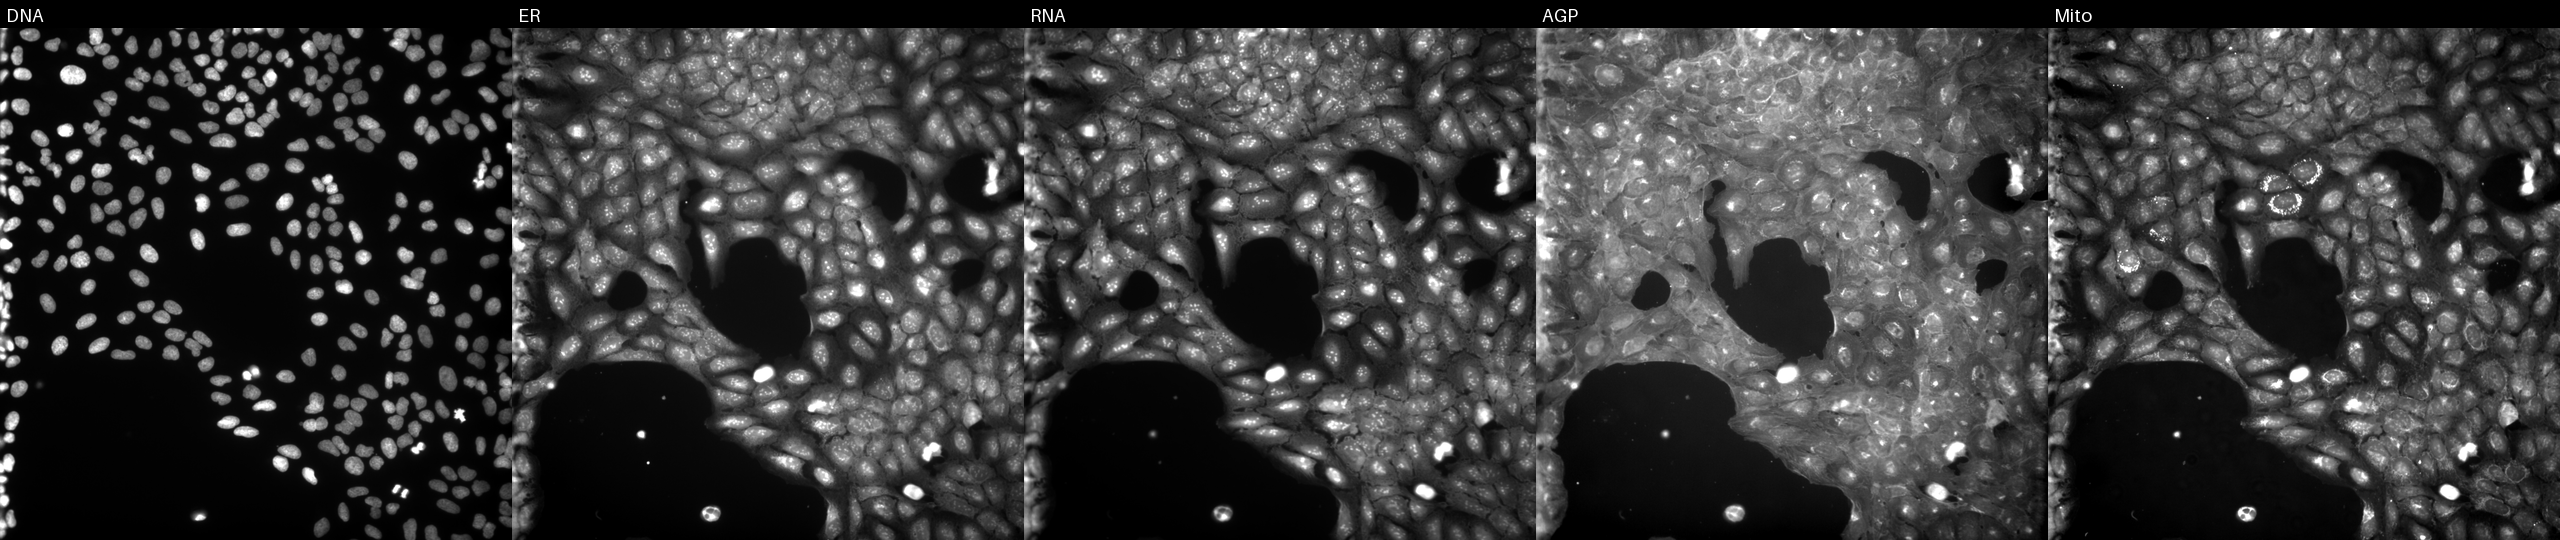
U2OS cells, Cell Painting assay, exposed to the positive-control compound TC-S-7004 (JUMP id JCP2022_012818). Panels show, left to right, DNA, ER, RNA, AGP, and Mito. Each panel is percentile-stretched 16-bit fluorescence.